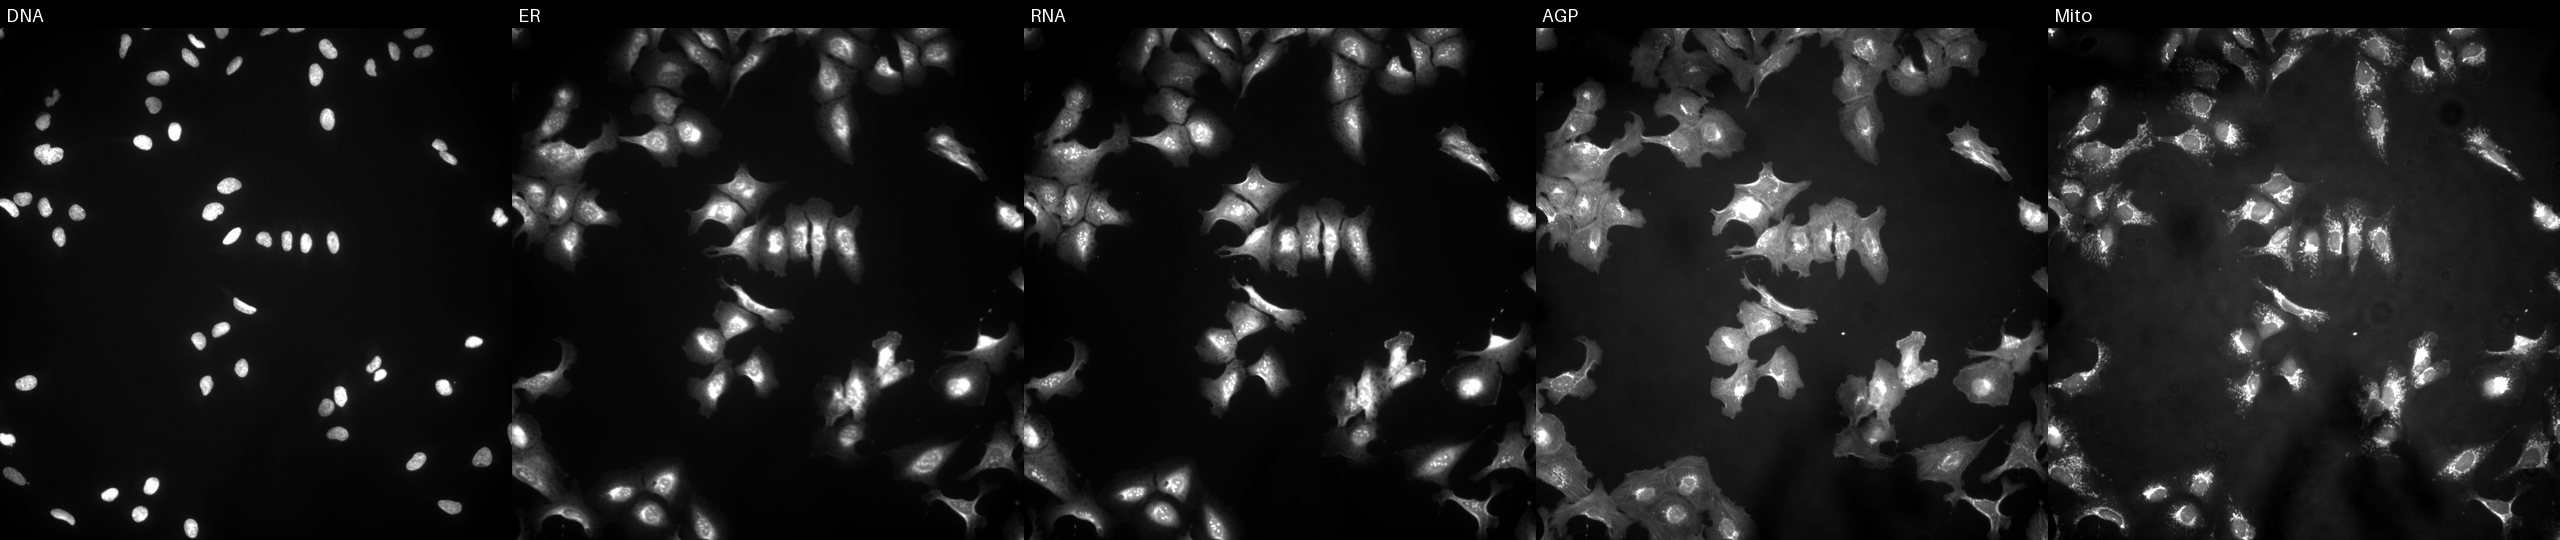
JUMP Cell Painting — ORF plate. U2OS cells with RRNAD1 overexpressed (ORF). The five panels, left to right, show Hoechst 33342, concanavalin A, SYTO 14, phalloidin and WGA, MitoTracker. Source 4, plate BR00123506, well P13.